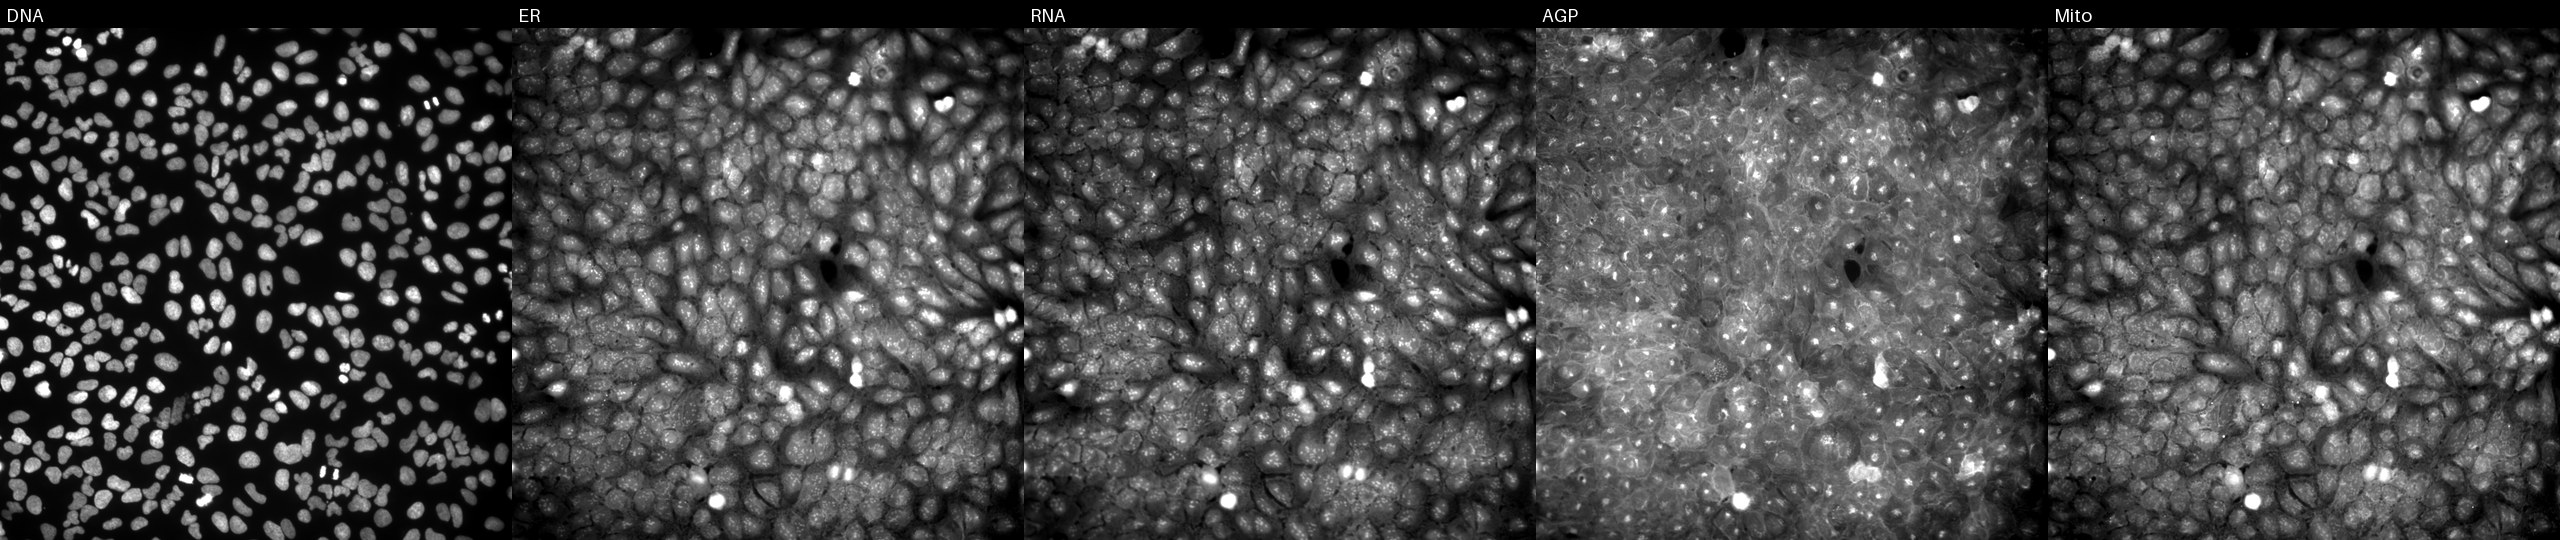
U2OS cells, Cell Painting assay, treated with a small-molecule compound (InChIKey WKCVCHQGJXNNQU-UHFFFAOYSA-N). Panels show, left to right, DNA, ER, RNA, AGP, and Mito. Each panel is percentile-stretched 16-bit fluorescence.